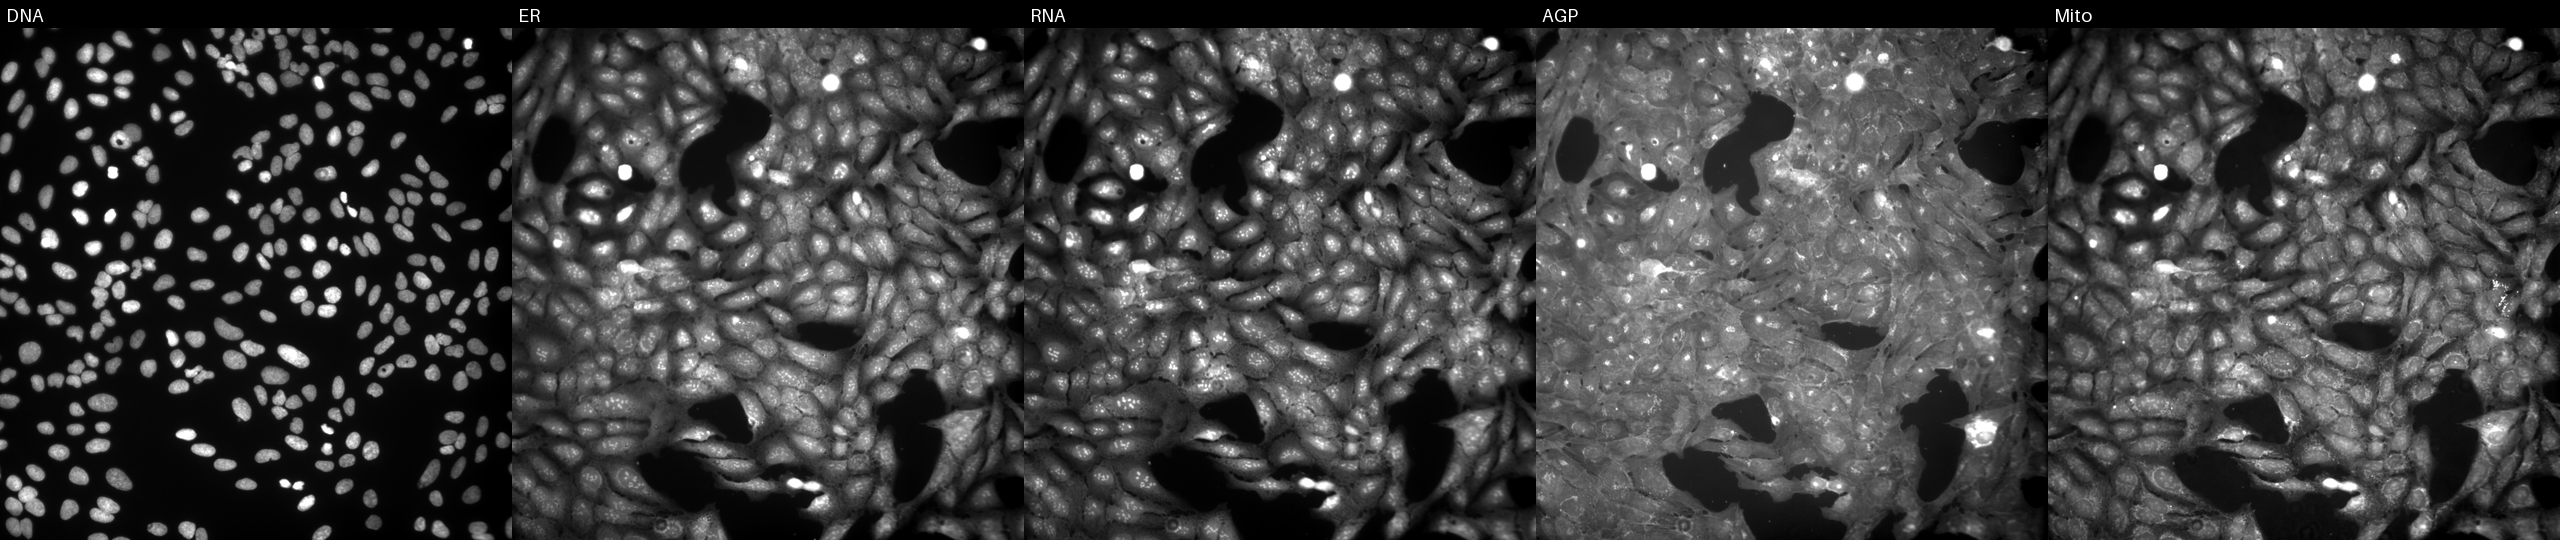
JUMP Cell Painting — COMPOUND plate. U2OS cells treated with a small-molecule compound (InChIKey KASKIBRSGKFFHB-UHFFFAOYSA-N) [SMILES: O=C(N=c1cc[nH]cc1)c1ccc(Cl)c([N+](=O)[O-])c1]. Channels (left→right): DNA (nuclei); ER (endoplasmic reticulum); RNA (nucleoli and cytoplasmic RNA); AGP (actin cytoskeleton, Golgi, and plasma membrane); Mito (mitochondria).